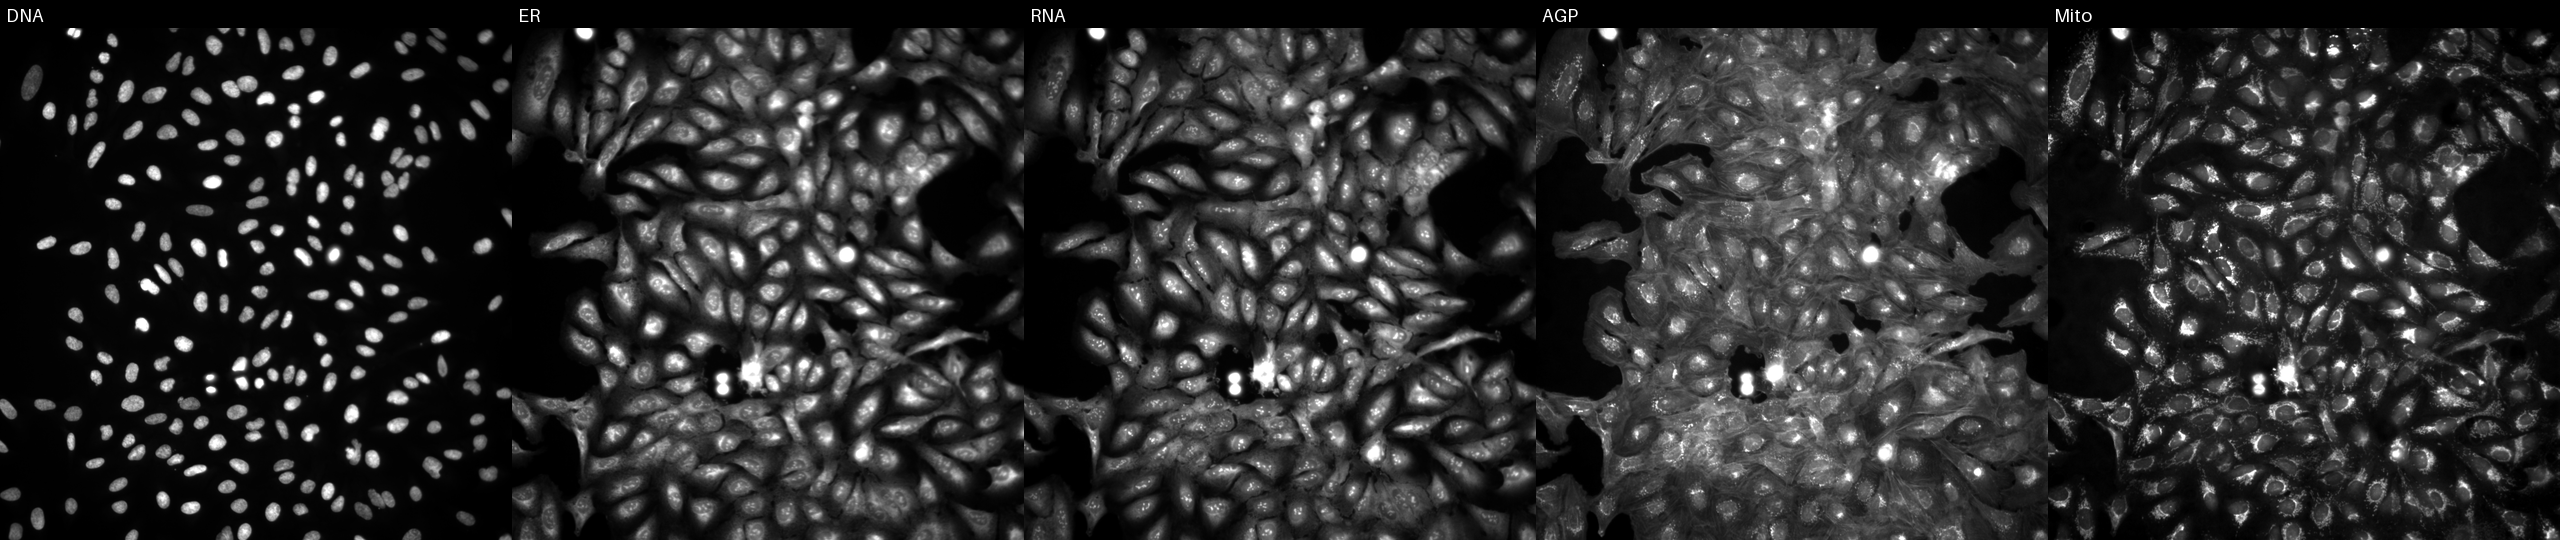
This image strip shows the five Cell Painting channels for a single field of U2OS cells untreated (empty-well control). The five panels, left to right, show Hoechst 33342, concanavalin A, SYTO 14, phalloidin and WGA, MitoTracker. Source 4, plate BR00124793, well B18.